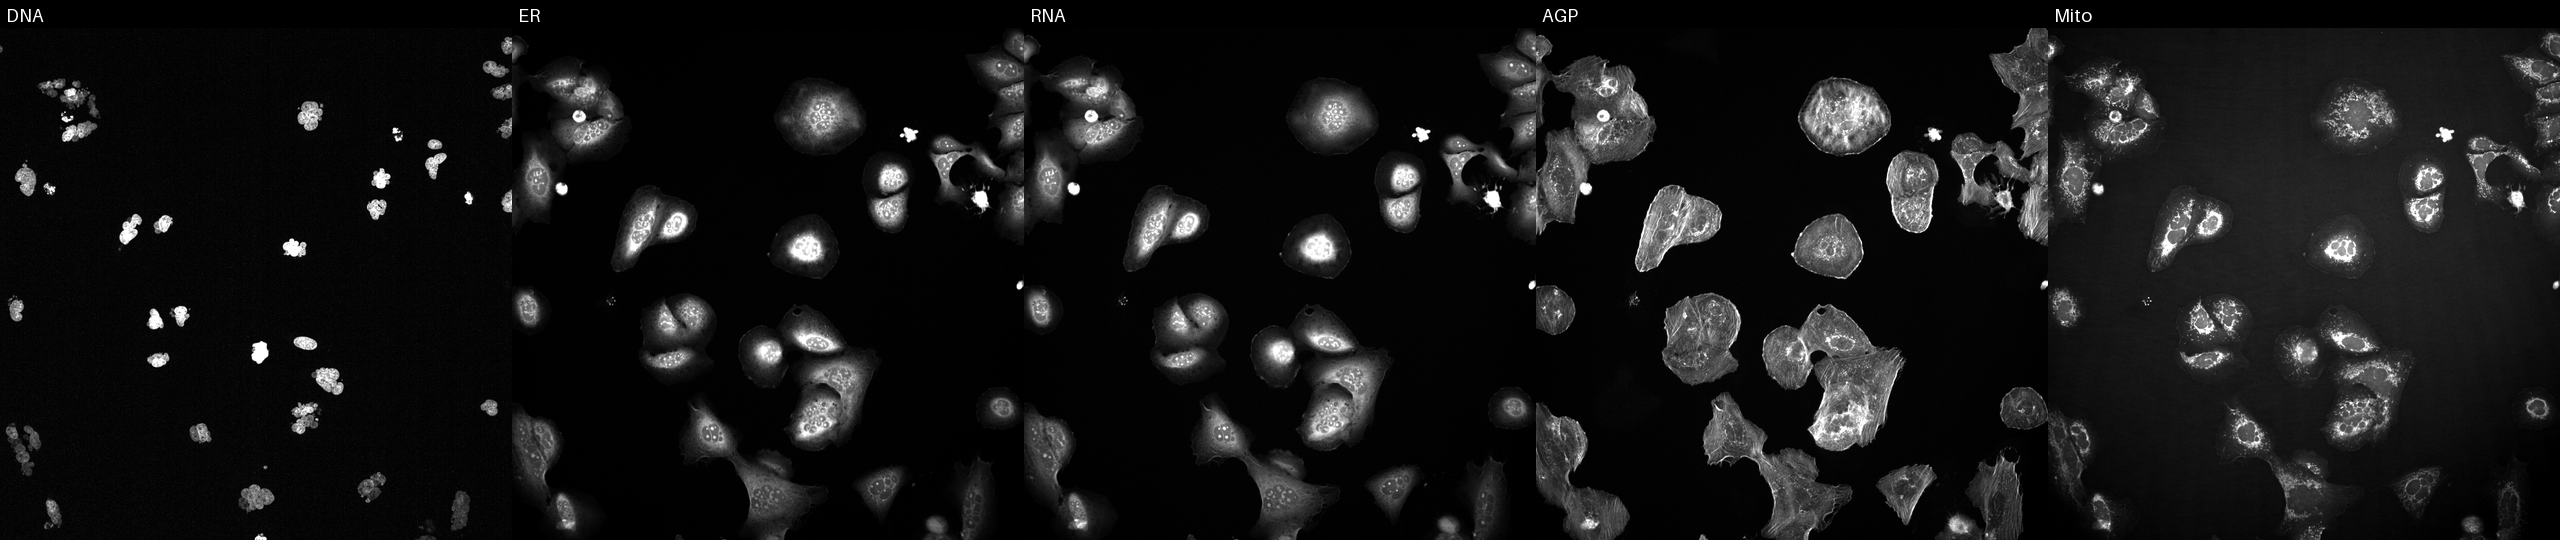
The five panels, left to right, show Hoechst 33342, concanavalin A, SYTO 14, phalloidin and WGA, MitoTracker. U2OS osteosarcoma cells perturbed with a small-molecule compound (InChIKey KMLRPXNGELNISQ-UHFFFAOYSA-N). Cell Painting assay, JUMP-CP dataset. Source 2, plate 1053601756, well O20.